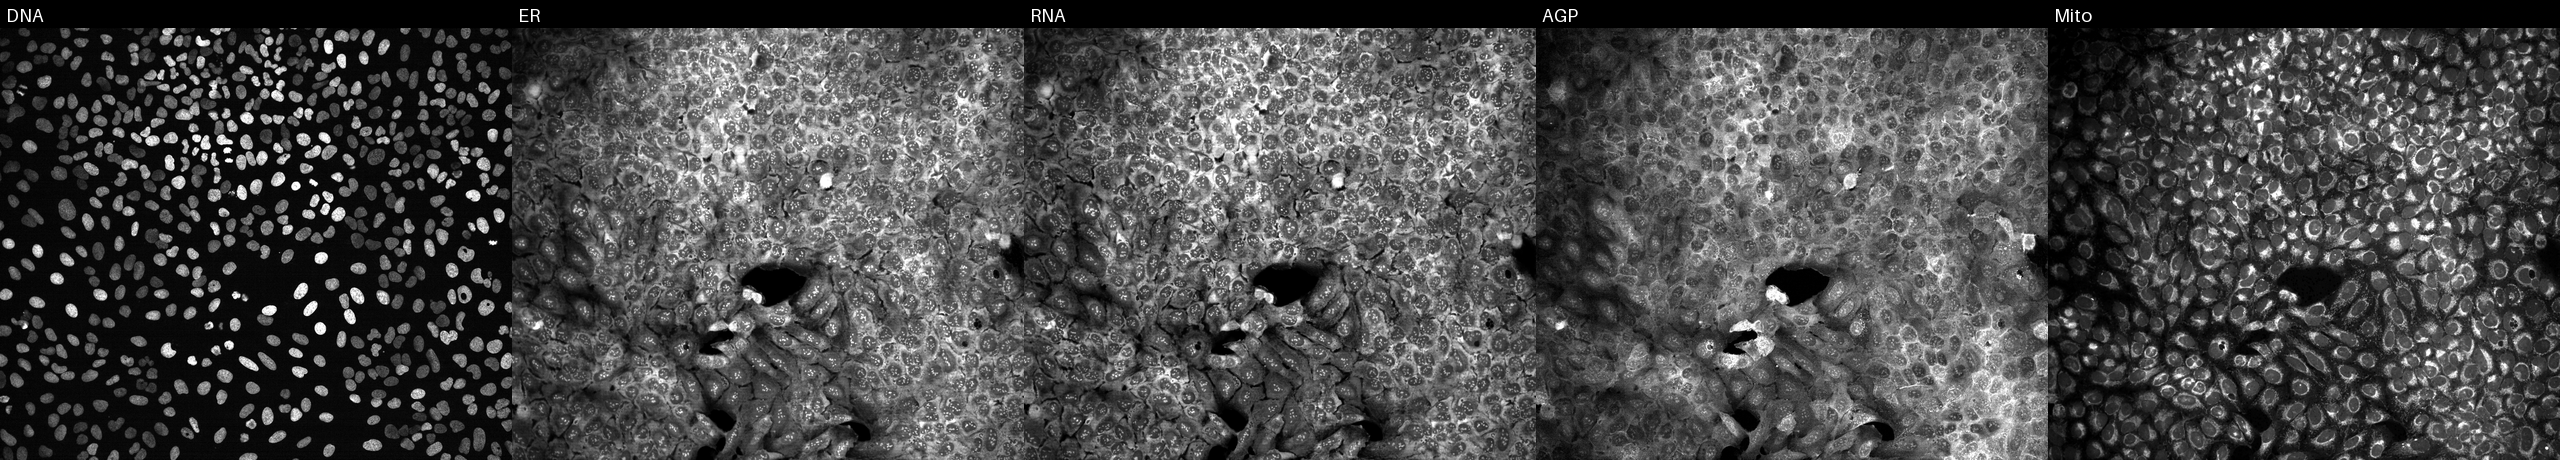
JUMP Cell Painting — CRISPR plate. U2OS cells exposed to the positive-control compound quinidine (JUMP id JCP2022_050797). The five panels, left to right, show DNA (nuclei); ER (endoplasmic reticulum); RNA (nucleoli and cytoplasmic RNA); AGP (actin cytoskeleton, Golgi, and plasma membrane); Mito (mitochondria).